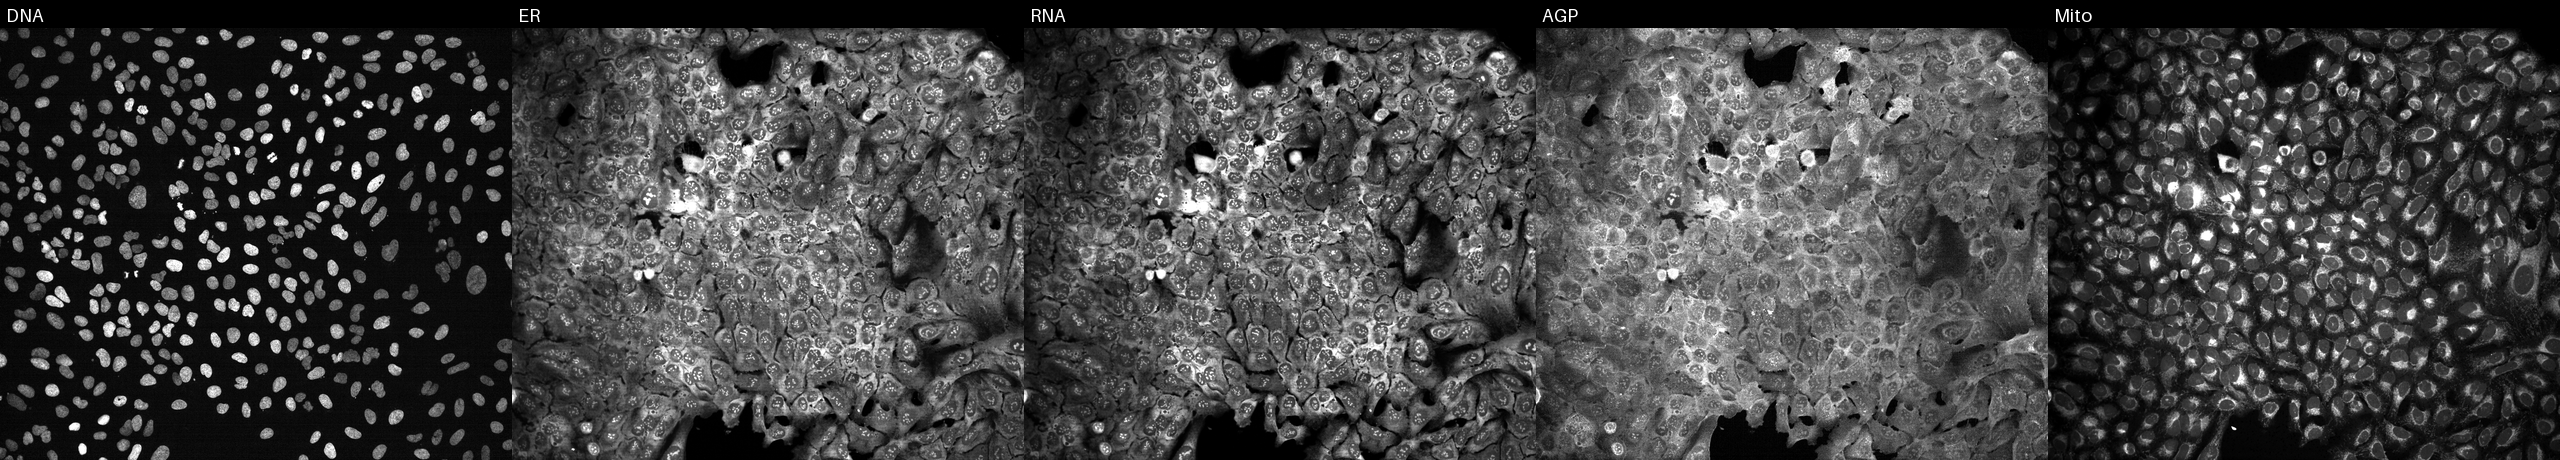
JUMP Cell Painting — CRISPR plate. U2OS cells following CRISPR knockout of ABCA9. Panels show, left to right, DNA, ER, RNA, AGP, and Mito. Source 13, plate CP-CC9-R3-02, well I21.